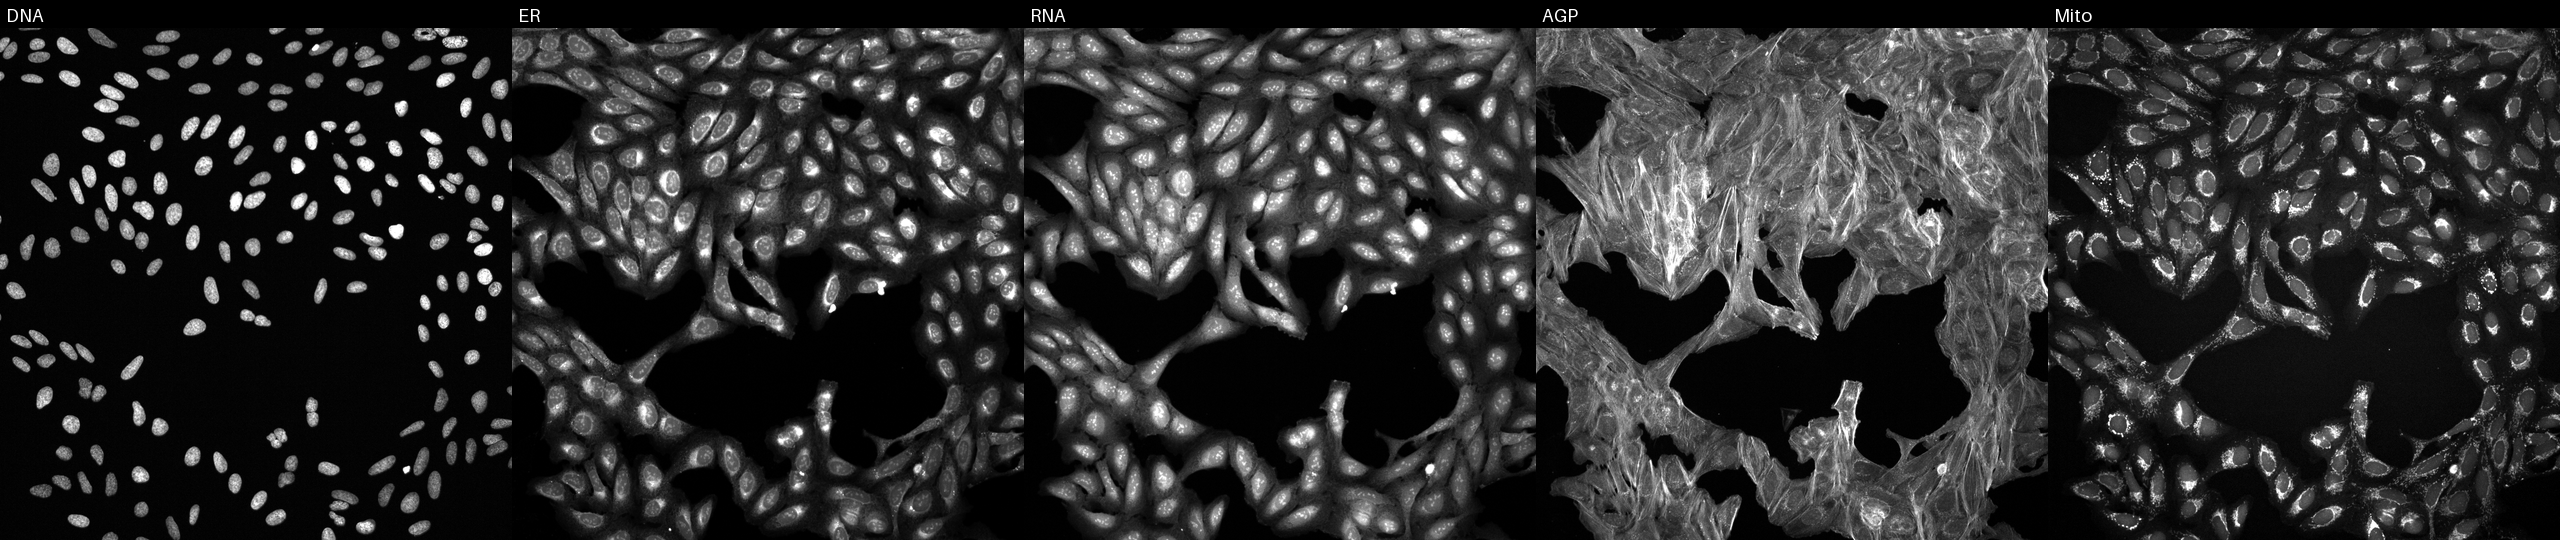
JUMP Cell Painting — COMPOUND plate. U2OS cells treated with a small-molecule compound (InChIKey UQRYWTBEHFBJSR-UHFFFAOYSA-N) [SMILES: Cc1cc(C)cc(NC(=O)c2cc(-c3cccs3)n(C3CCS(=O)(=O)C3)n2)c1]. The five panels, left to right, show Hoechst 33342, concanavalin A, SYTO 14, phalloidin and WGA, MitoTracker. Source 6, plate 110000293082, well F18.